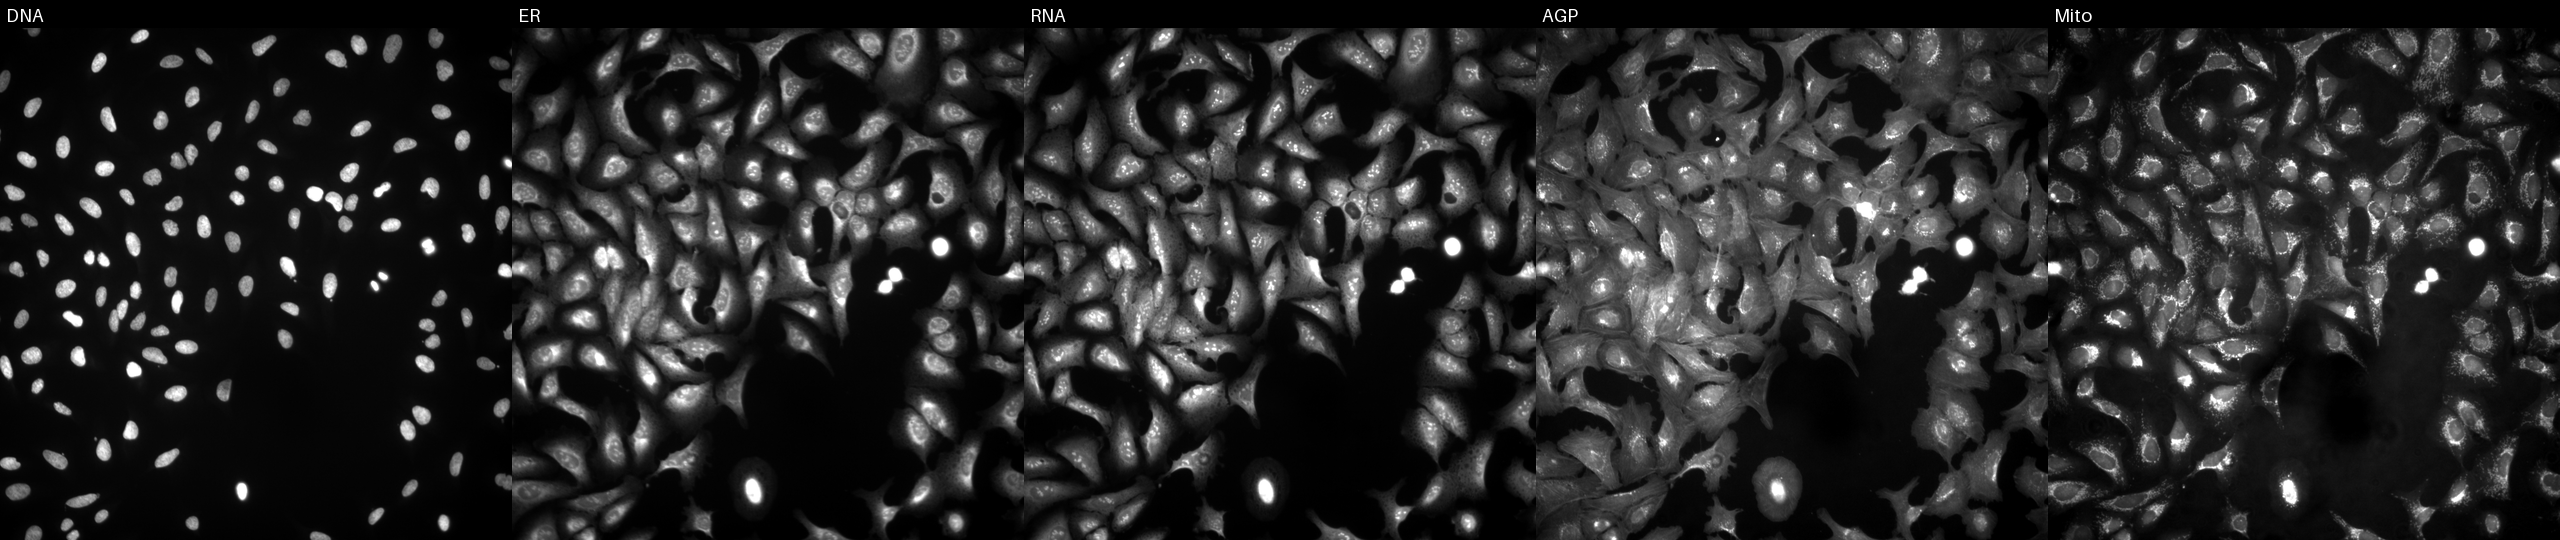
Five-channel Cell Painting image of U2OS cells transduced with an ORF construct for SPATA2L. From left to right: DNA (nuclei); ER (endoplasmic reticulum); RNA (nucleoli and cytoplasmic RNA); AGP (actin cytoskeleton, Golgi, and plasma membrane); Mito (mitochondria).